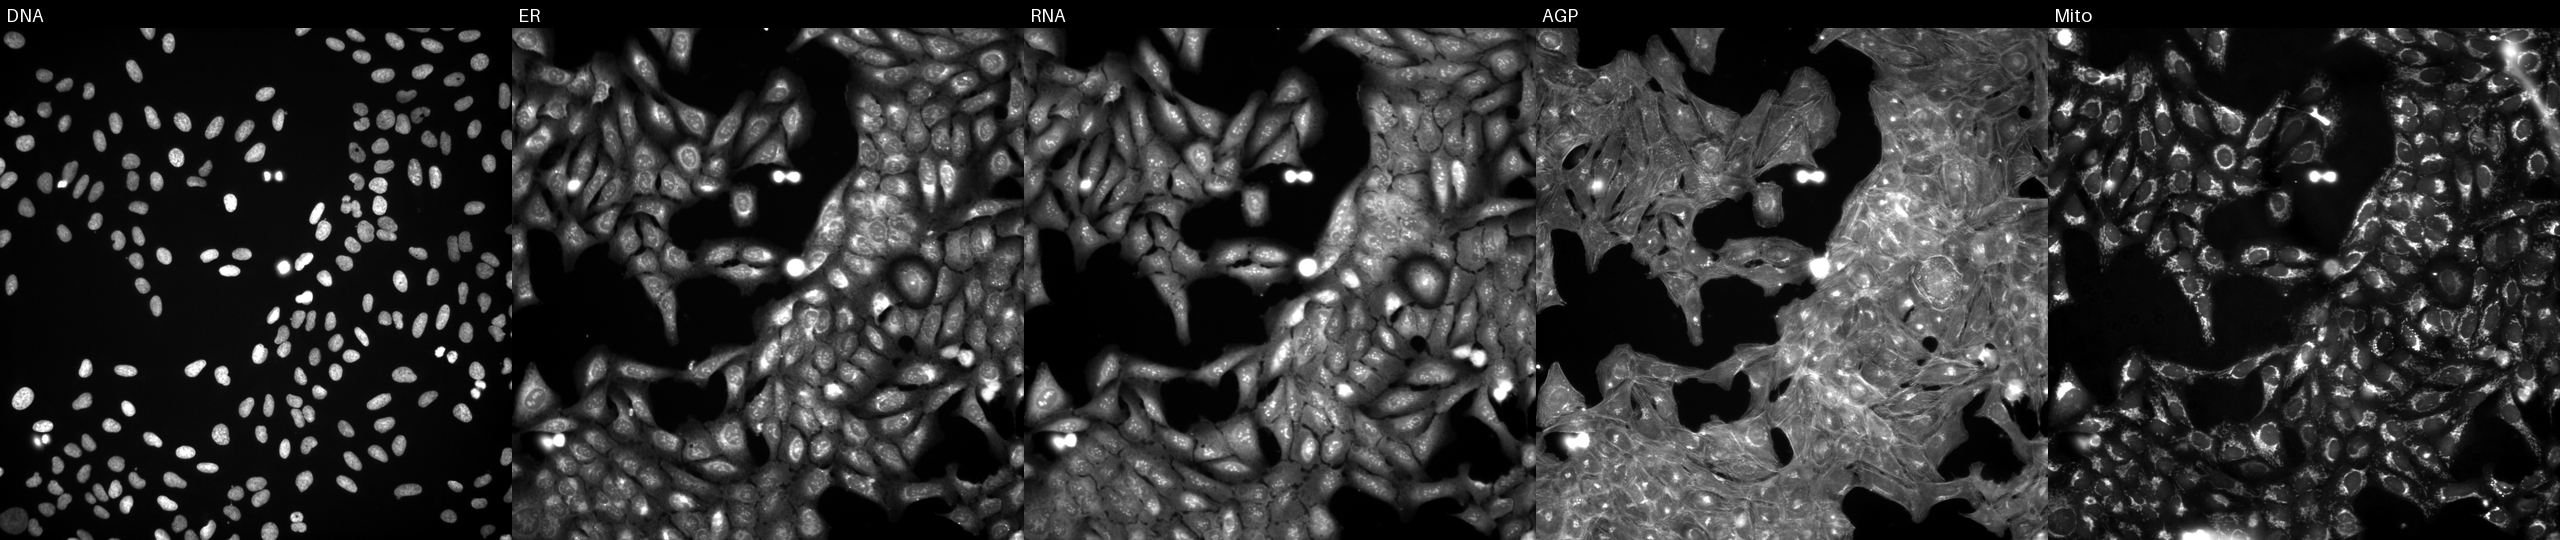
Five-channel Cell Painting image of U2OS cells perturbed with a small-molecule compound (InChIKey ZDXPYRJPNDTMRX-UHFFFAOYSA-N) (JUMP id JCP2022_112702). Panels show, left to right, DNA, ER, RNA, AGP, and Mito. Source 3, plate JCPQC053, well G22.